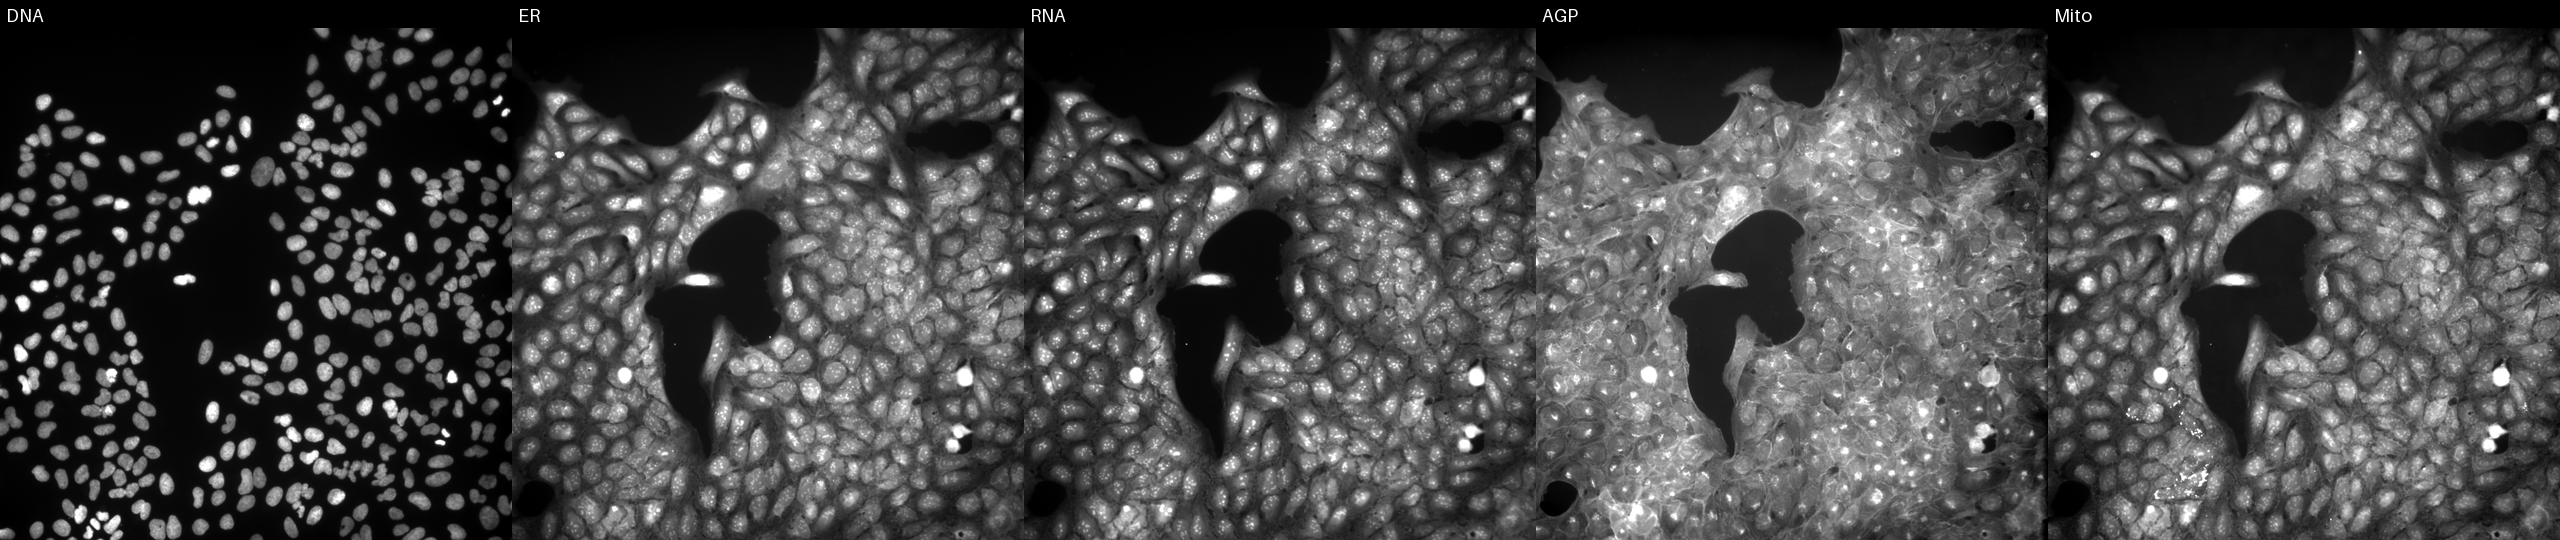
High-content fluorescence microscopy (Cell Painting). Cell line: U2OS. Perturbation: perturbed with a small-molecule compound (InChIKey YLUBWOIEELDZPM-UHFFFAOYSA-N) [SMILES: COc1cccc2cc(-c3nc4ccccc4o3)c(=O)oc12] (JUMP id JCP2022_109271). Channels (left→right): DNA (nuclei); ER (endoplasmic reticulum); RNA (nucleoli and cytoplasmic RNA); AGP (actin cytoskeleton, Golgi, and plasma membrane); Mito (mitochondria).